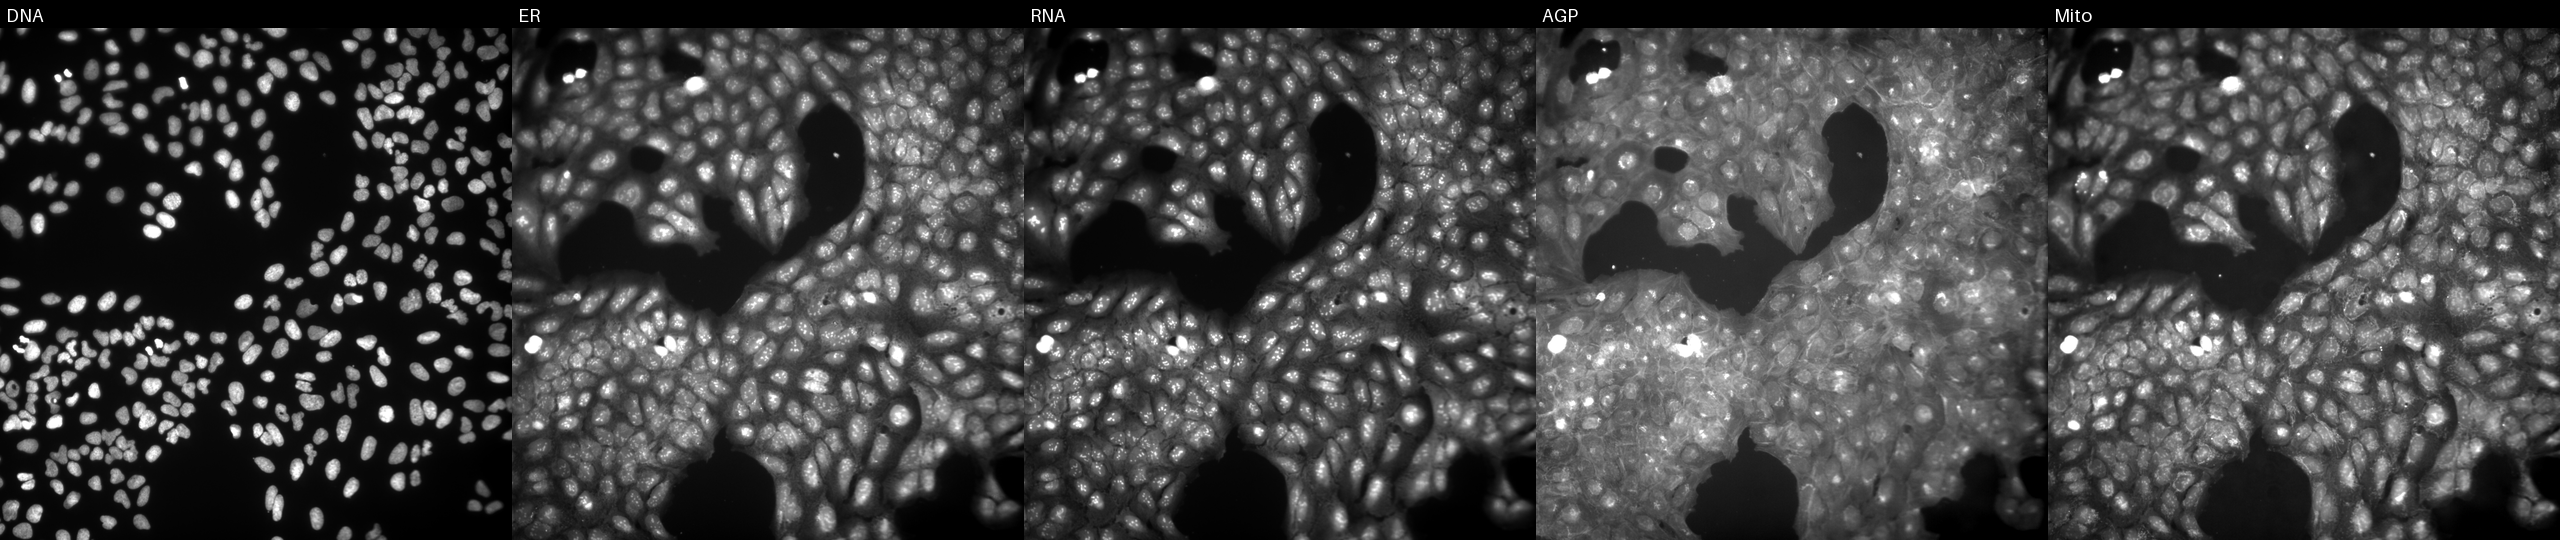
High-content fluorescence microscopy (Cell Painting). Cell line: U2OS. Perturbation: perturbed with a small-molecule compound (InChIKey SLCKRVHLPLZFOU-UHFFFAOYSA-N) [SMILES: COc1cc(NC(=O)Cn2c3ccccc3c(=O)c3ccccc32)cc(OC)c1OC] (JUMP id JCP2022_083946). The five panels, left to right, show DNA, ER, RNA, AGP, and Mito.